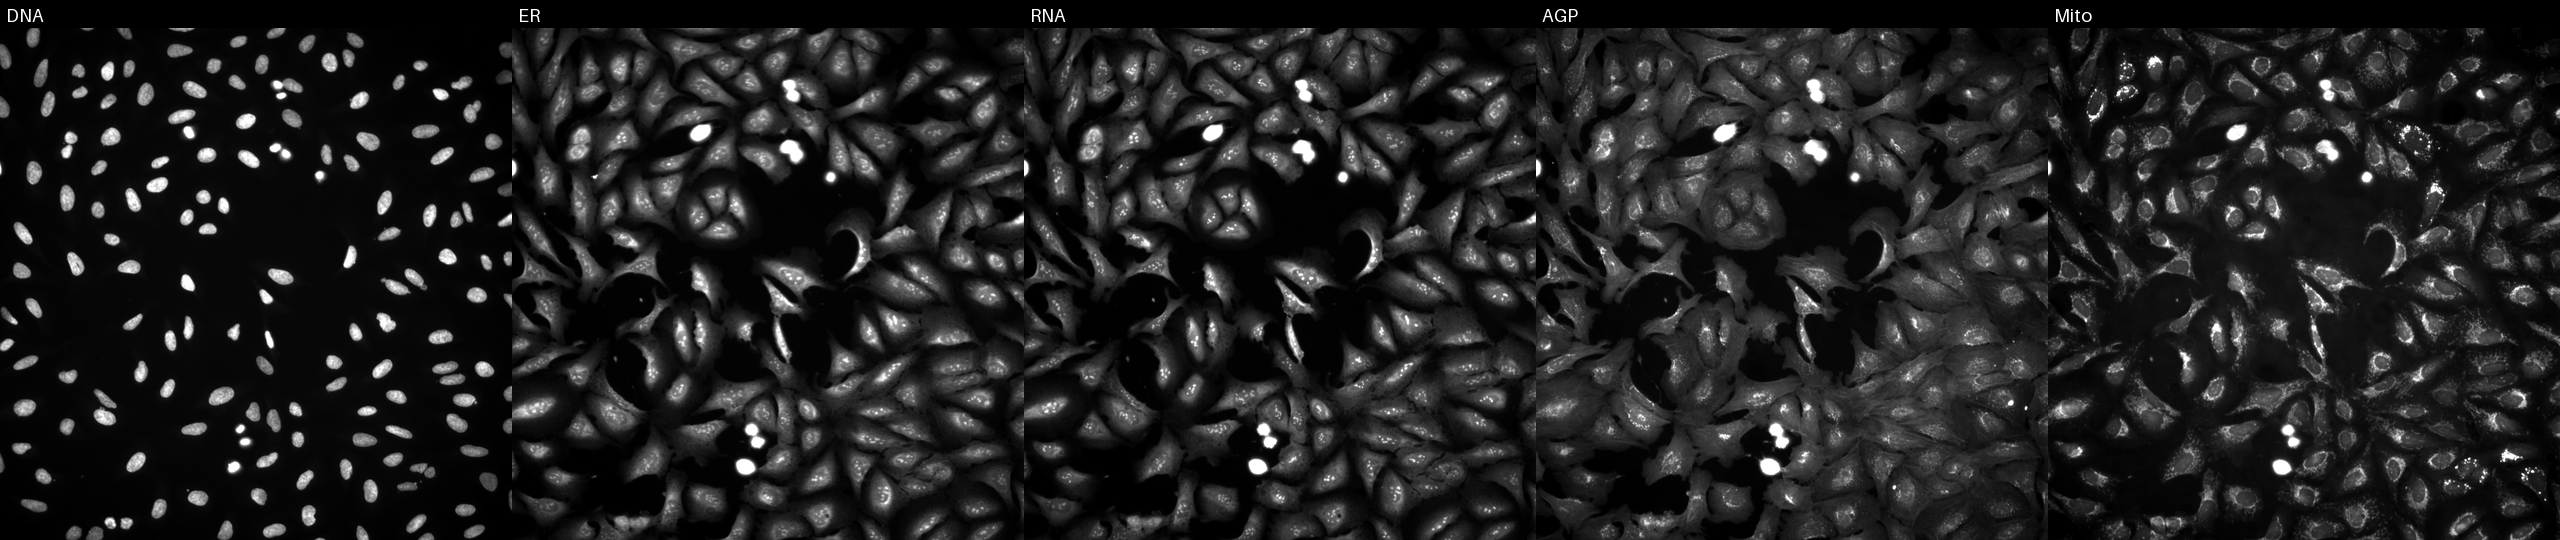
U2OS cells, Cell Painting assay, transduced with an ORF construct for PPP3CC (JUMP id JCP2022_906328). From left to right: DNA (nuclei); ER (endoplasmic reticulum); RNA (nucleoli and cytoplasmic RNA); AGP (actin cytoskeleton, Golgi, and plasma membrane); Mito (mitochondria). Each panel is percentile-stretched 16-bit fluorescence. Source 4, plate BR00124787, well F11.